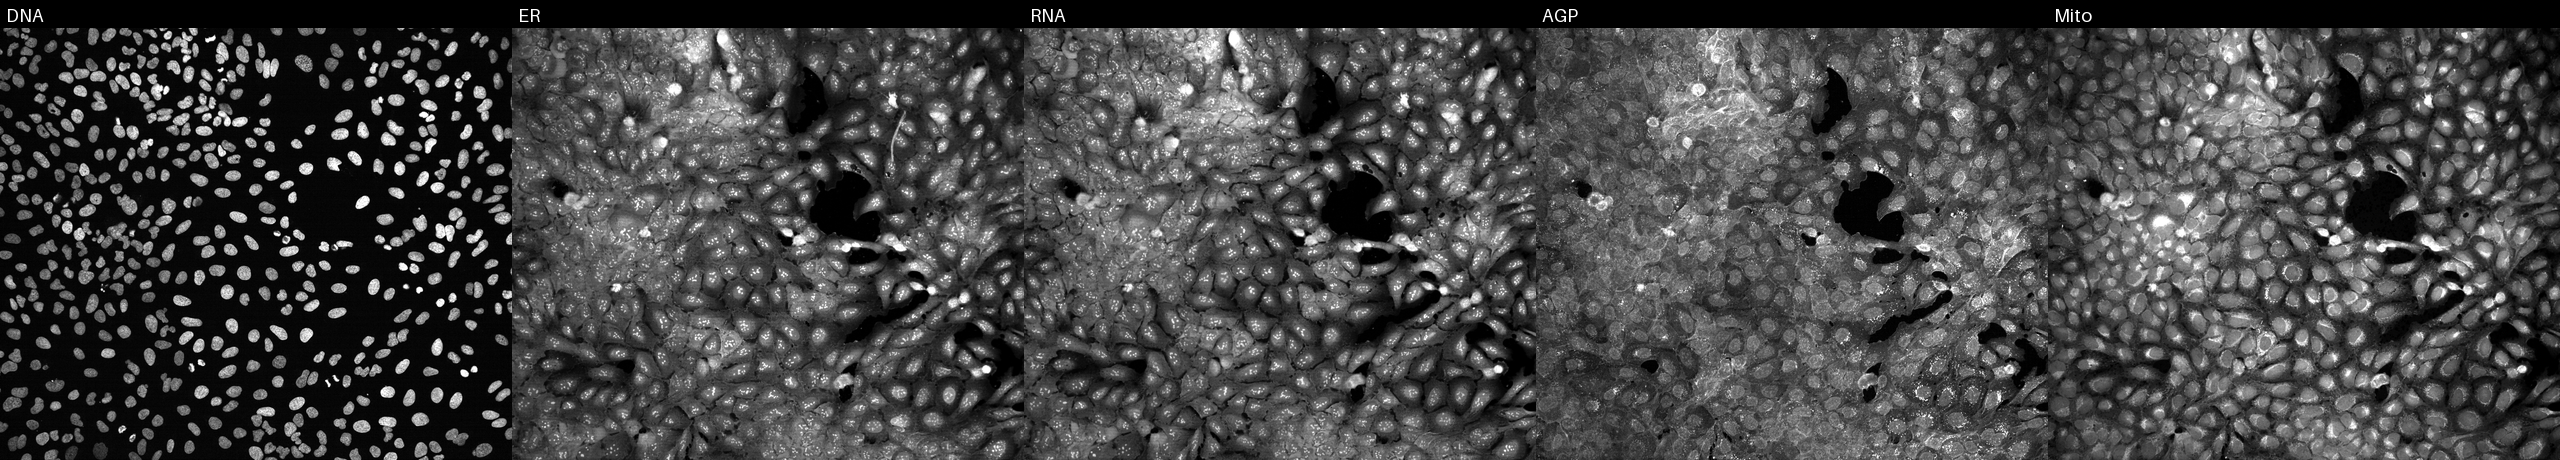
JUMP Cell Painting — CRISPR plate. U2OS cells treated with DMSO vehicle only (negative control). Channels (left→right): DNA, ER, RNA, AGP, and Mito. Source 13, plate CP-CC9-R1-02, well I02.